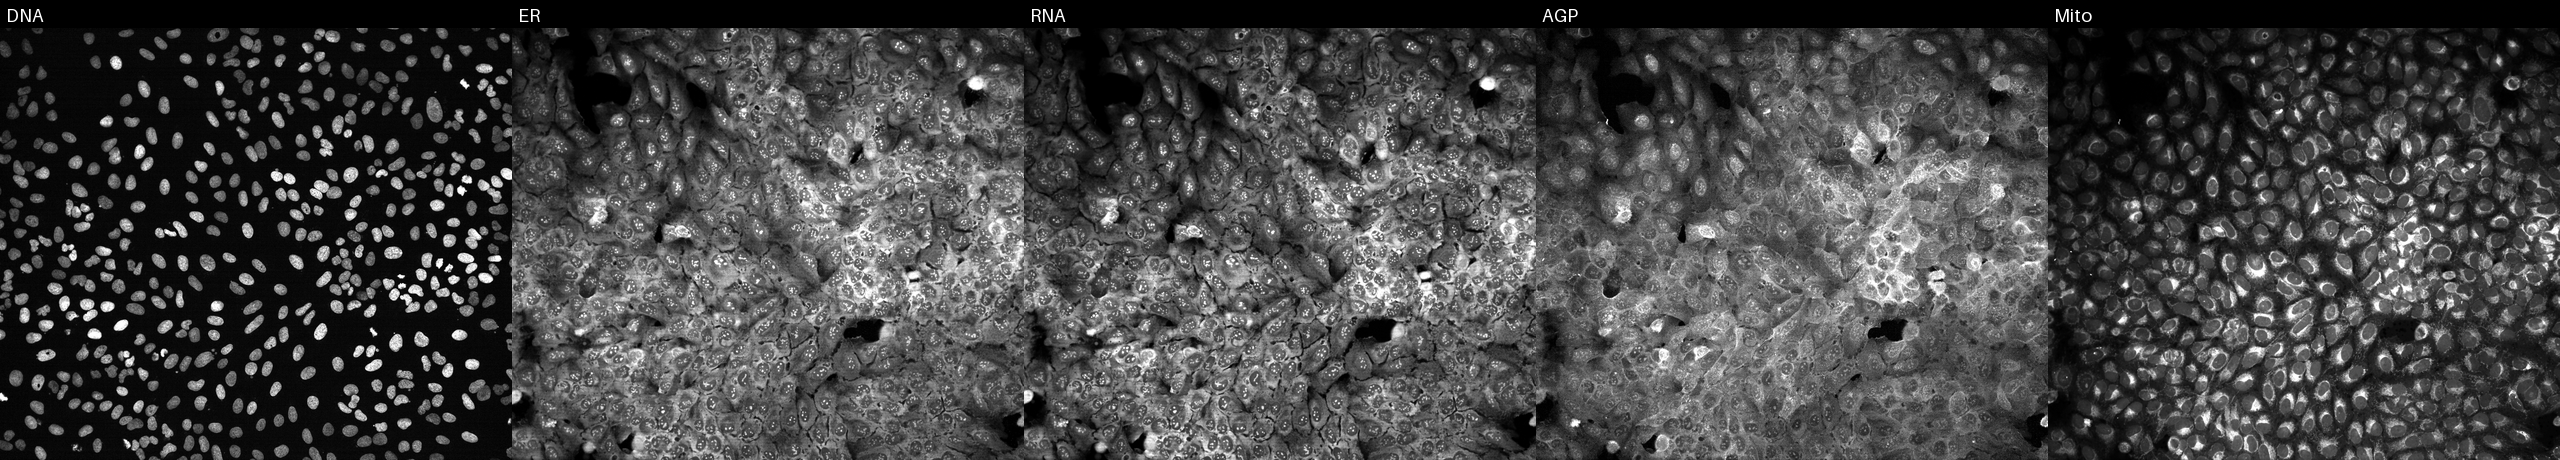
U2OS cells, Cell Painting assay, with RHOU knocked out by CRISPR. Channels (left→right): DNA (nuclei); ER (endoplasmic reticulum); RNA (nucleoli and cytoplasmic RNA); AGP (actin cytoskeleton, Golgi, and plasma membrane); Mito (mitochondria). Each panel is percentile-stretched 16-bit fluorescence. Source 13, plate CP-CC9-R2-02, well N13.